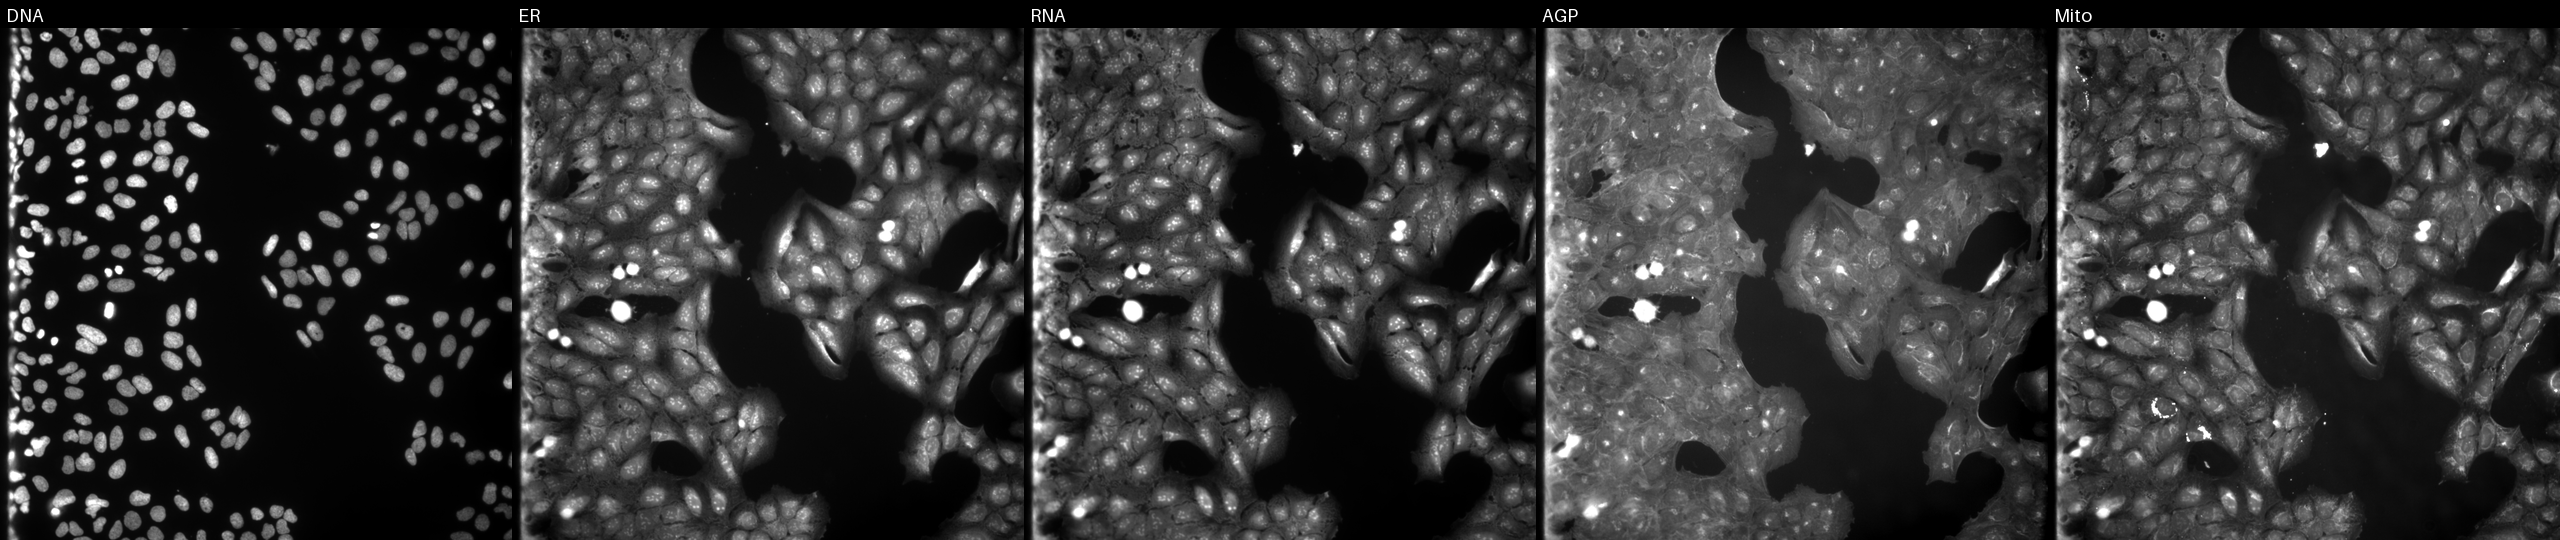
JUMP Cell Painting — COMPOUND plate. U2OS cells exposed to a small-molecule compound (InChIKey JYXYORMUHPDZOG-UHFFFAOYSA-N). From left to right: Hoechst 33342, concanavalin A, SYTO 14, phalloidin and WGA, MitoTracker. Source 9, plate GR00003381, well H13.